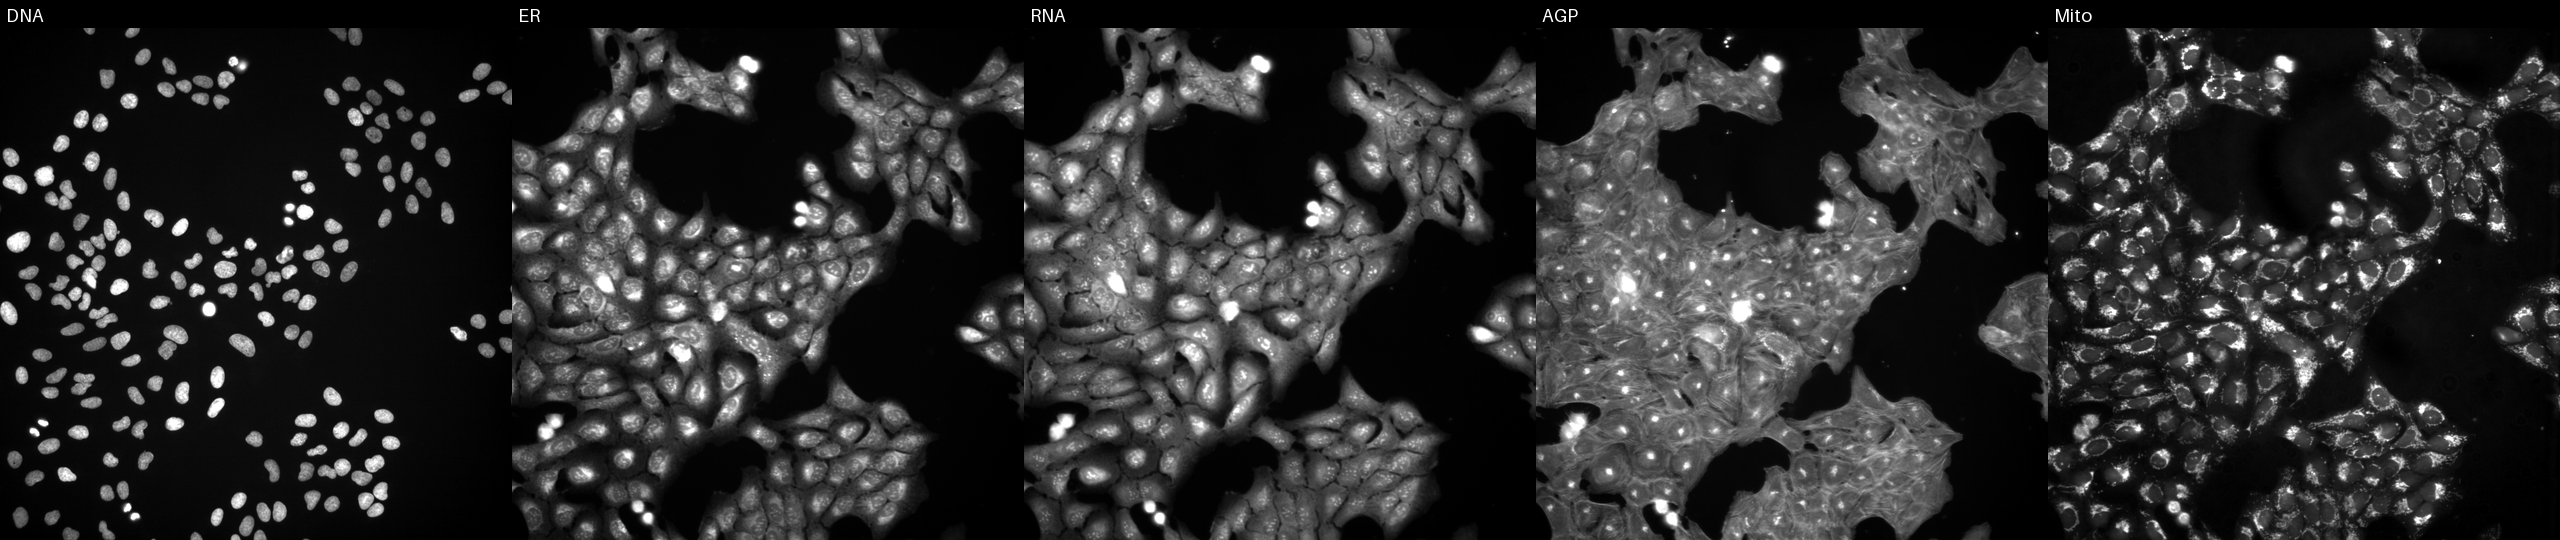
JUMP Cell Painting — TARGET2 plate. U2OS cells perturbed with a small-molecule compound (InChIKey PBBGSZCBWVPOOL-UHFFFAOYSA-N). The five panels, left to right, show DNA (nuclei); ER (endoplasmic reticulum); RNA (nucleoli and cytoplasmic RNA); AGP (actin cytoskeleton, Golgi, and plasma membrane); Mito (mitochondria).